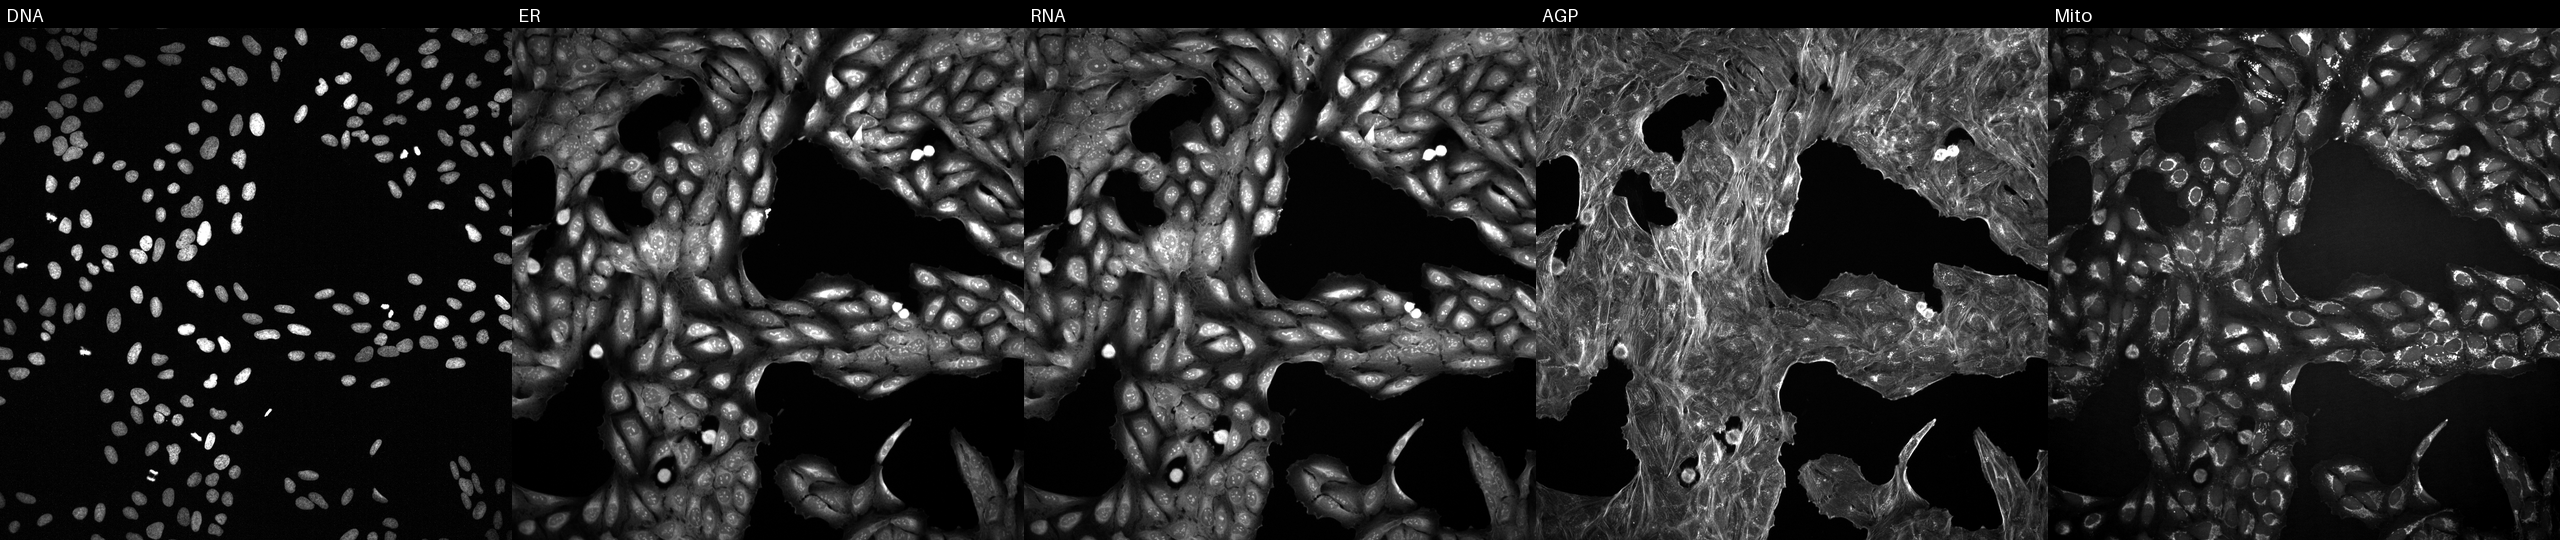
This image strip shows the five Cell Painting channels for a single field of U2OS cells exposed to a small-molecule compound (InChIKey JPAYUEFYDOGISN-UHFFFAOYSA-N) [SMILES: O=C(O)CCC(=O)NOCc1ccccc1]. Panels show, left to right, Hoechst 33342, concanavalin A, SYTO 14, phalloidin and WGA, MitoTracker.